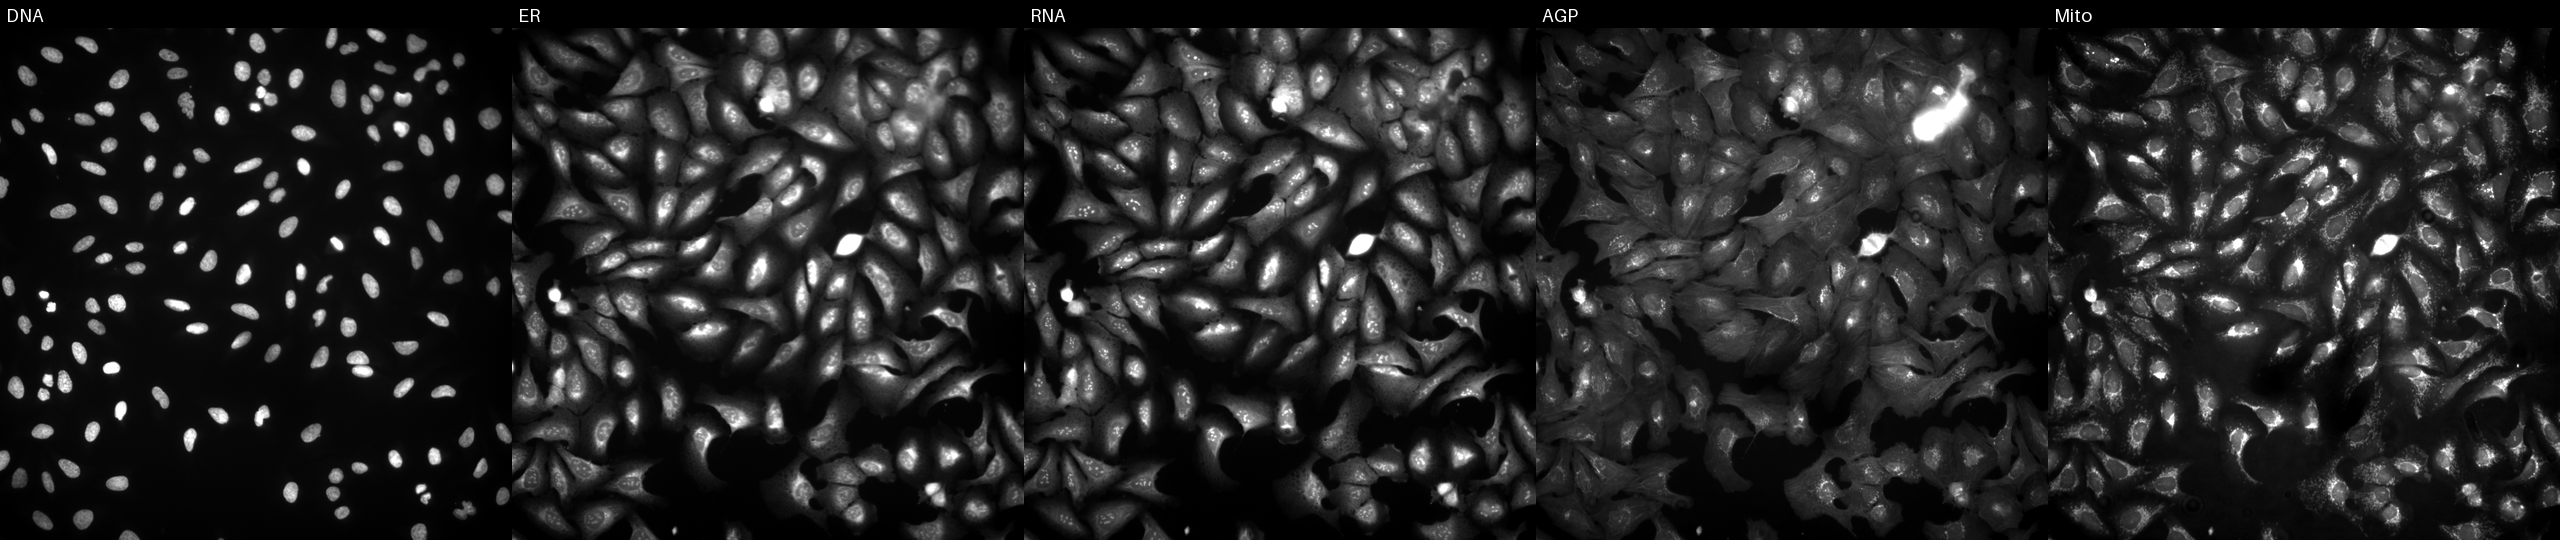
Five-channel Cell Painting image of U2OS cells untreated (empty-well control). From left to right: DNA, ER, RNA, AGP, and Mito. Source 4, plate BR00124790, well B15.